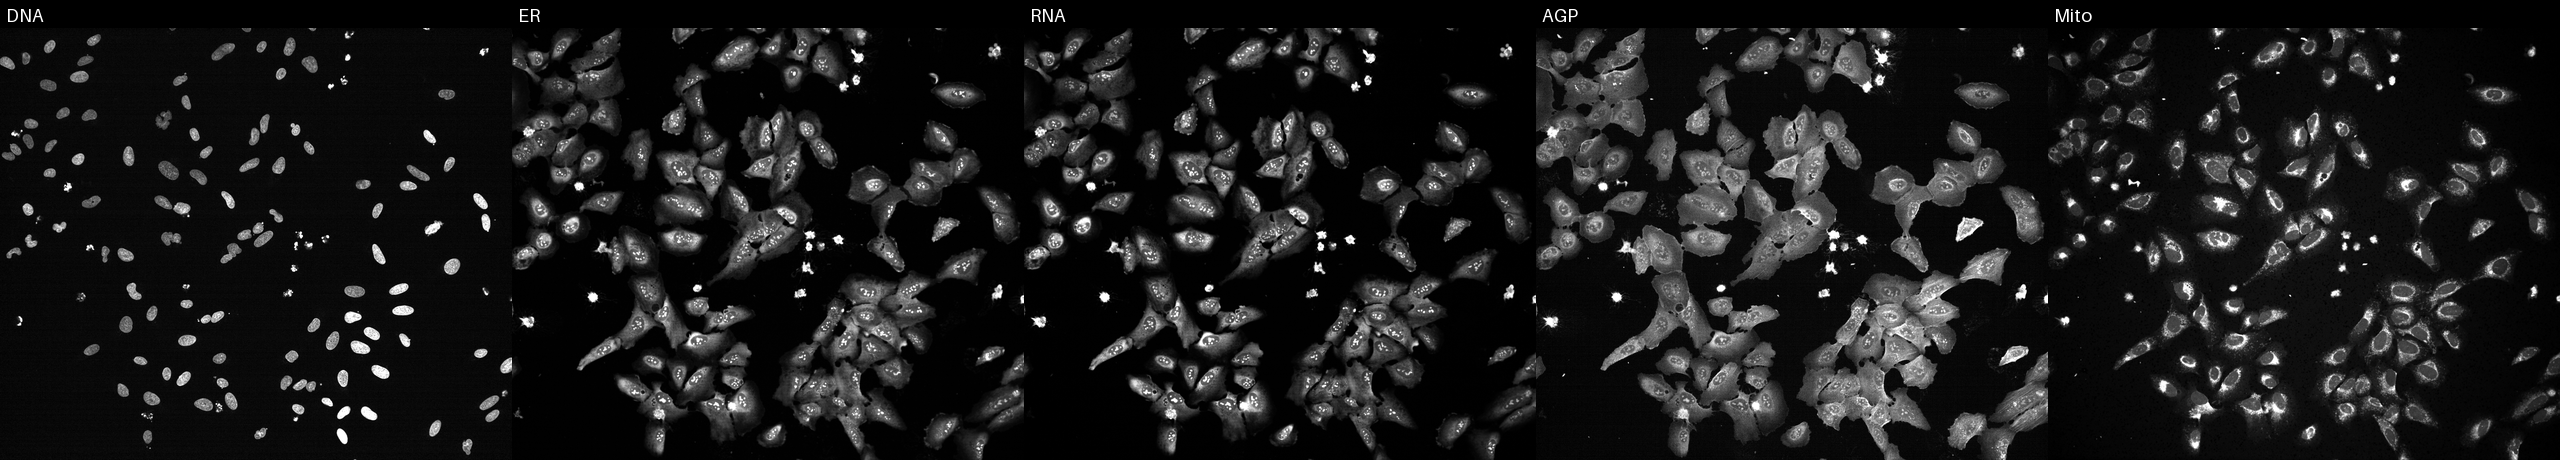
JUMP Cell Painting — CRISPR plate. U2OS cells exposed to the positive-control compound TC-S-7004 (JUMP id JCP2022_012818). Panels show, left to right, DNA (nuclei); ER (endoplasmic reticulum); RNA (nucleoli and cytoplasmic RNA); AGP (actin cytoskeleton, Golgi, and plasma membrane); Mito (mitochondria). Source 13, plate CP-CC9-R3-02, well H01.